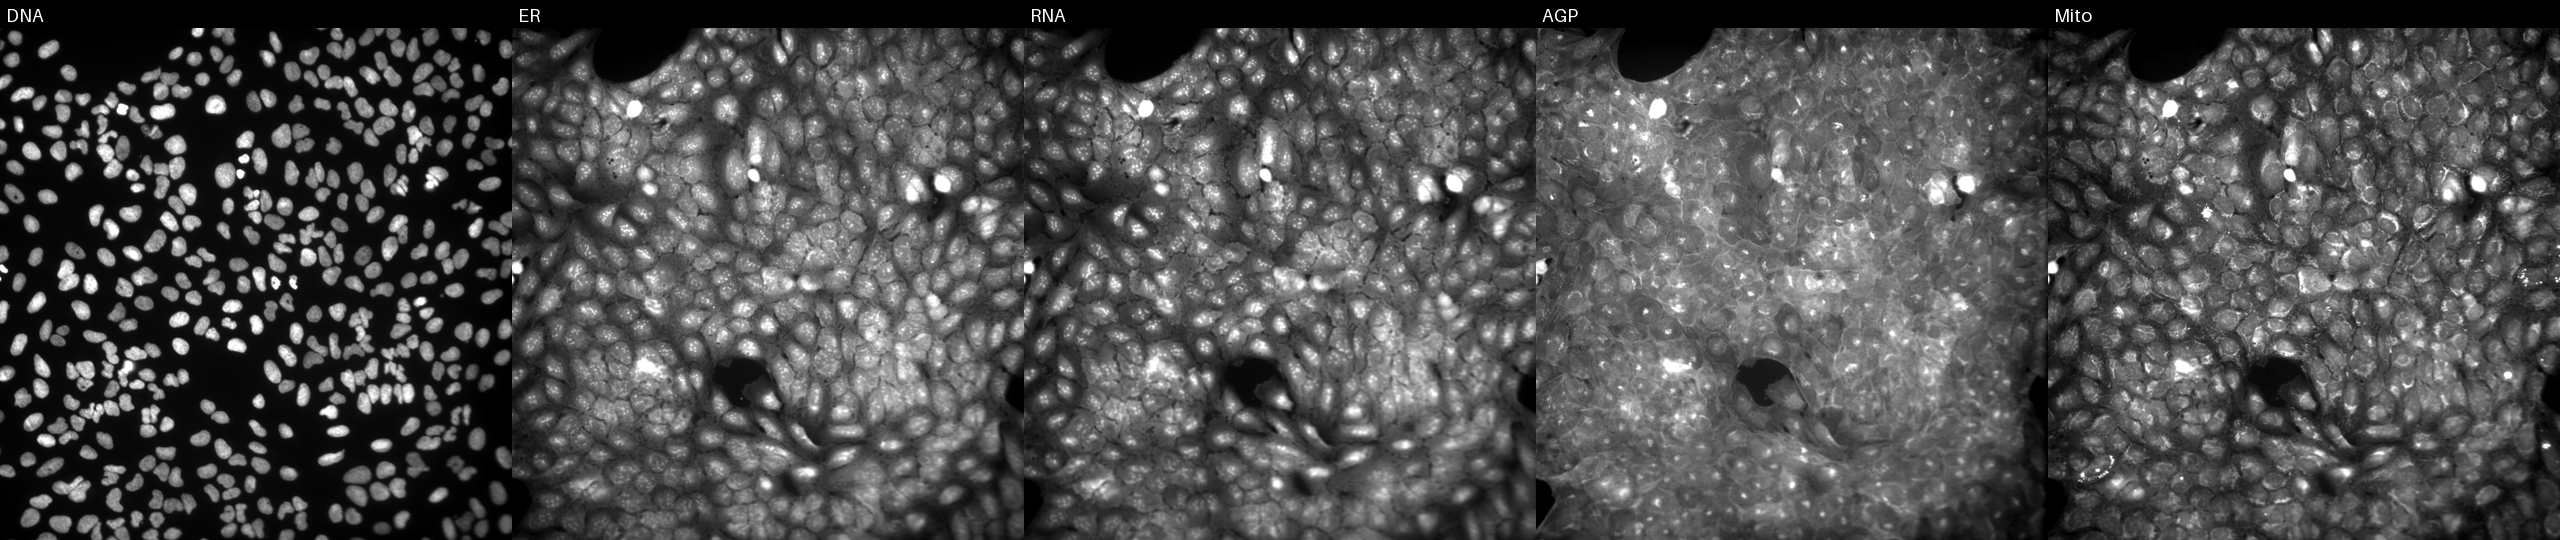
This image strip shows the five Cell Painting channels for a single field of U2OS cells exposed to a small-molecule compound (InChIKey RPPATQQKUNUTPX-UHFFFAOYSA-N). From left to right: Hoechst 33342, concanavalin A, SYTO 14, phalloidin and WGA, MitoTracker. Source 9, plate GR00003381, well AA32.